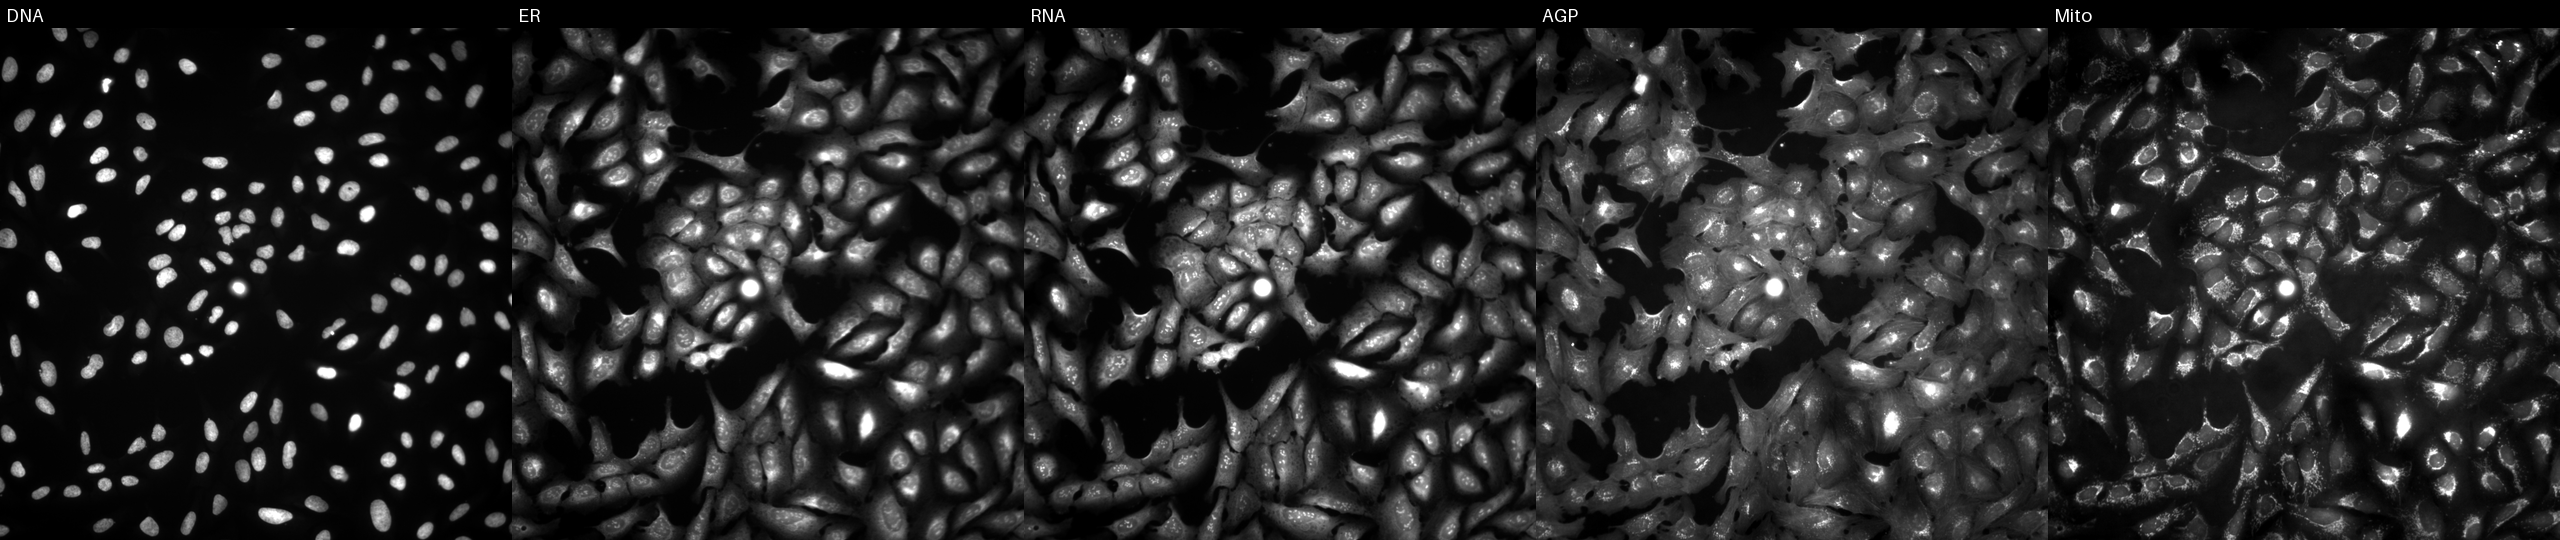
The five panels, left to right, show Hoechst 33342, concanavalin A, SYTO 14, phalloidin and WGA, MitoTracker. U2OS osteosarcoma cells transduced with an ORF construct for SH3KBP1 (JUMP id JCP2022_907631). Cell Painting assay, JUMP-CP dataset.